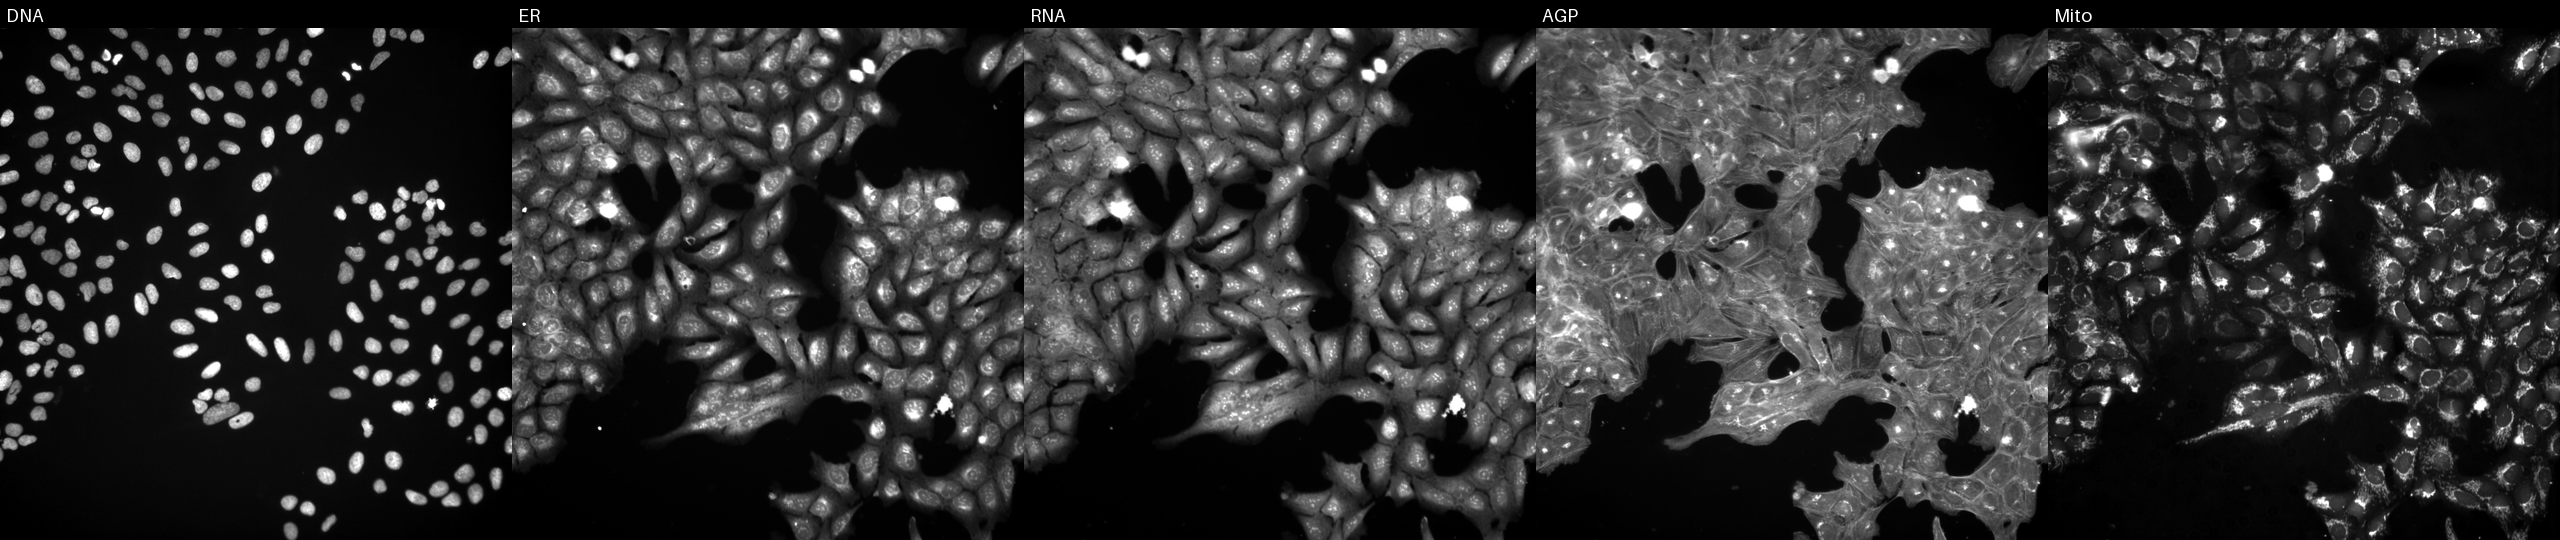
Five-channel Cell Painting image of U2OS cells treated with a small-molecule compound. Panels show, left to right, Hoechst 33342, concanavalin A, SYTO 14, phalloidin and WGA, MitoTracker.